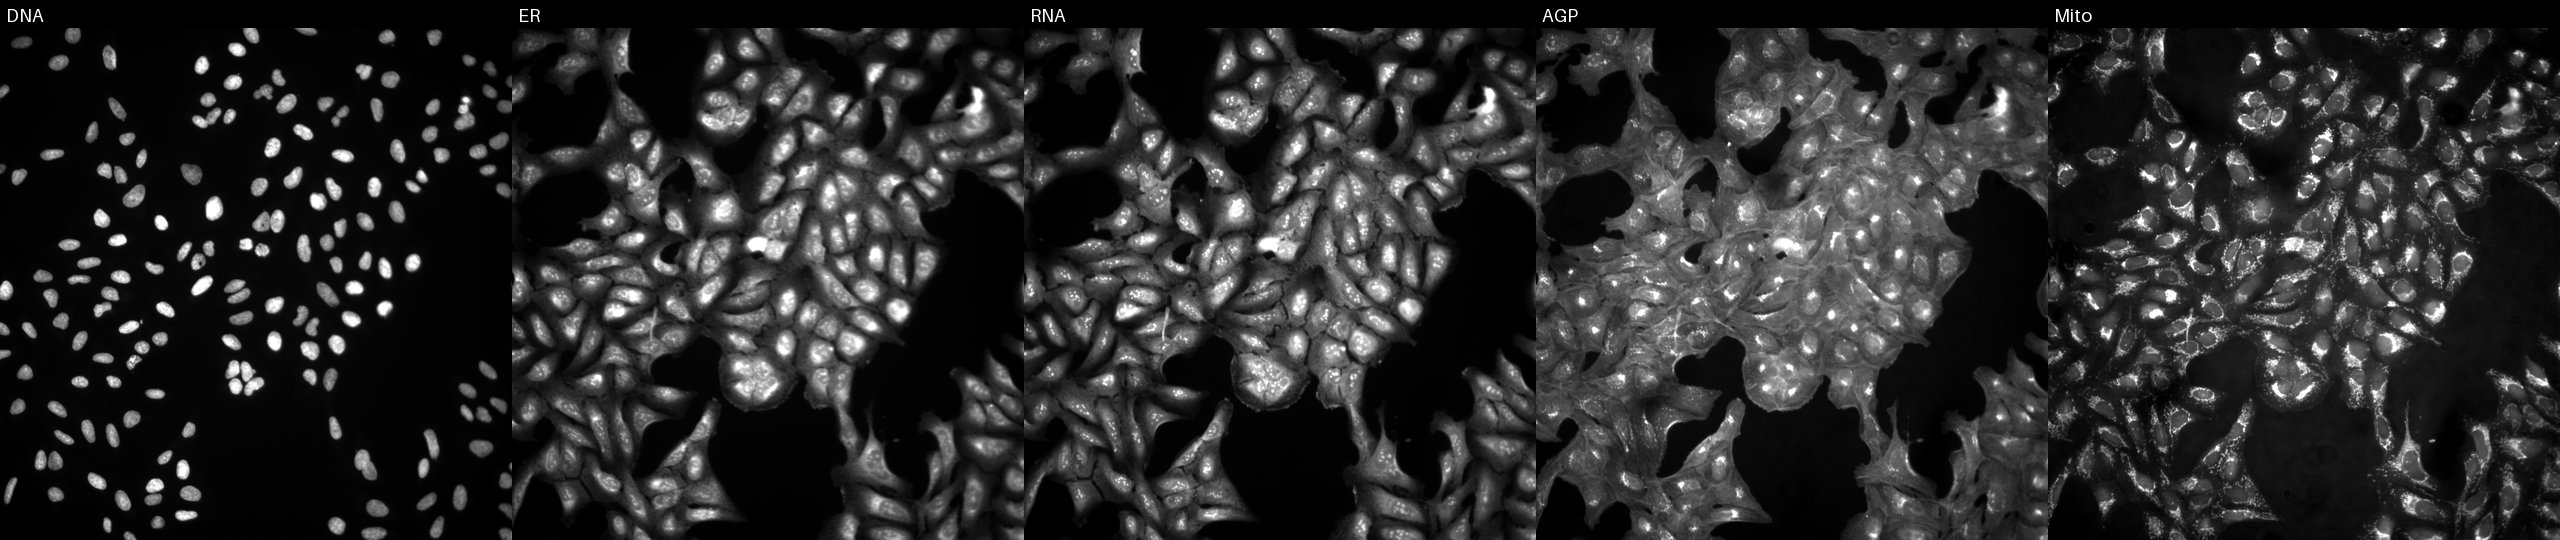
Panels show, left to right, Hoechst 33342, concanavalin A, SYTO 14, phalloidin and WGA, MitoTracker. U2OS osteosarcoma cells untreated (empty-well control) (JUMP id JCP2022_999999). Cell Painting assay, JUMP-CP dataset.